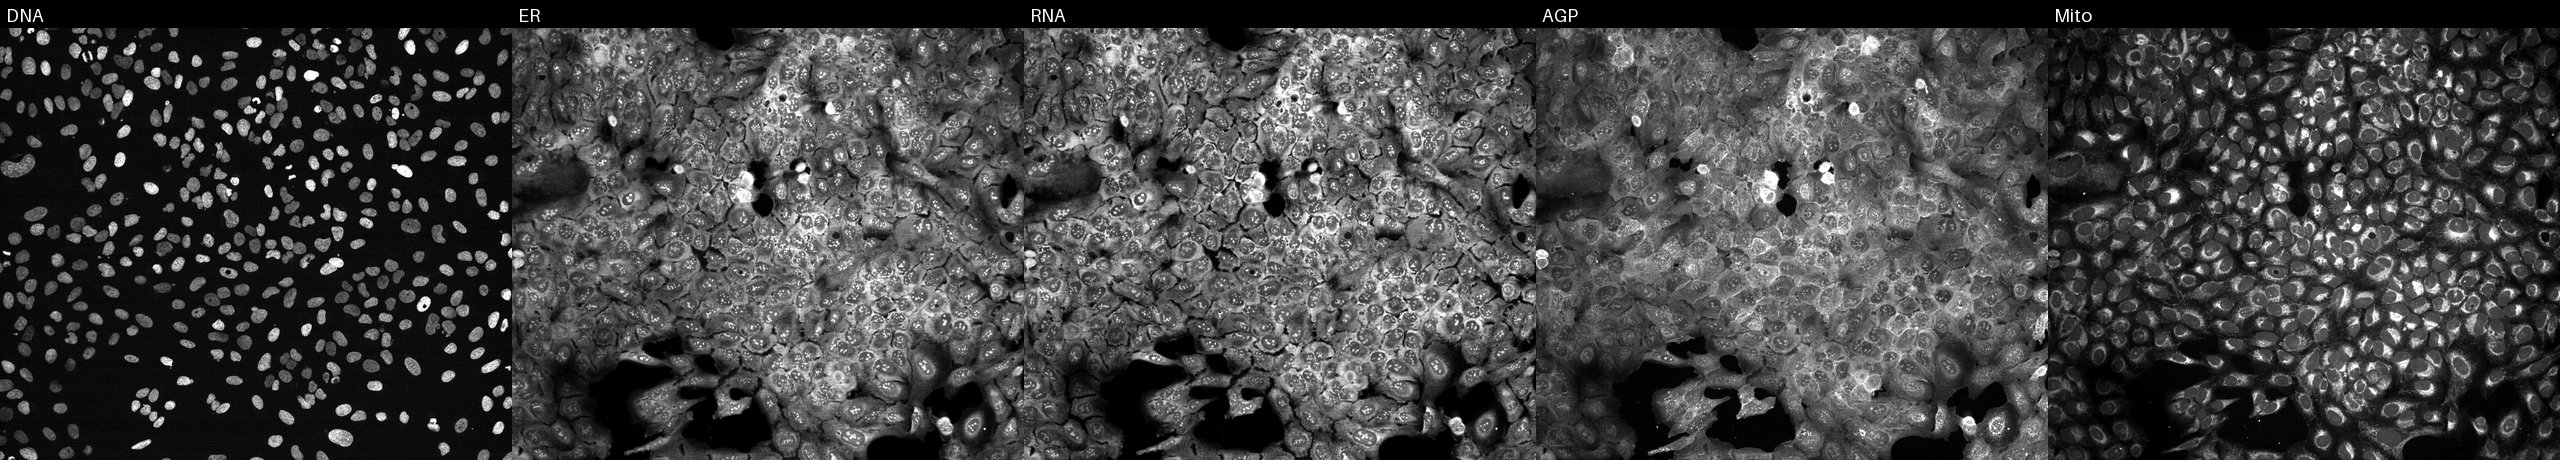
From left to right: DNA (nuclei); ER (endoplasmic reticulum); RNA (nucleoli and cytoplasmic RNA); AGP (actin cytoskeleton, Golgi, and plasma membrane); Mito (mitochondria). U2OS osteosarcoma cells following CRISPR knockout of DBI. Cell Painting assay, JUMP-CP dataset.